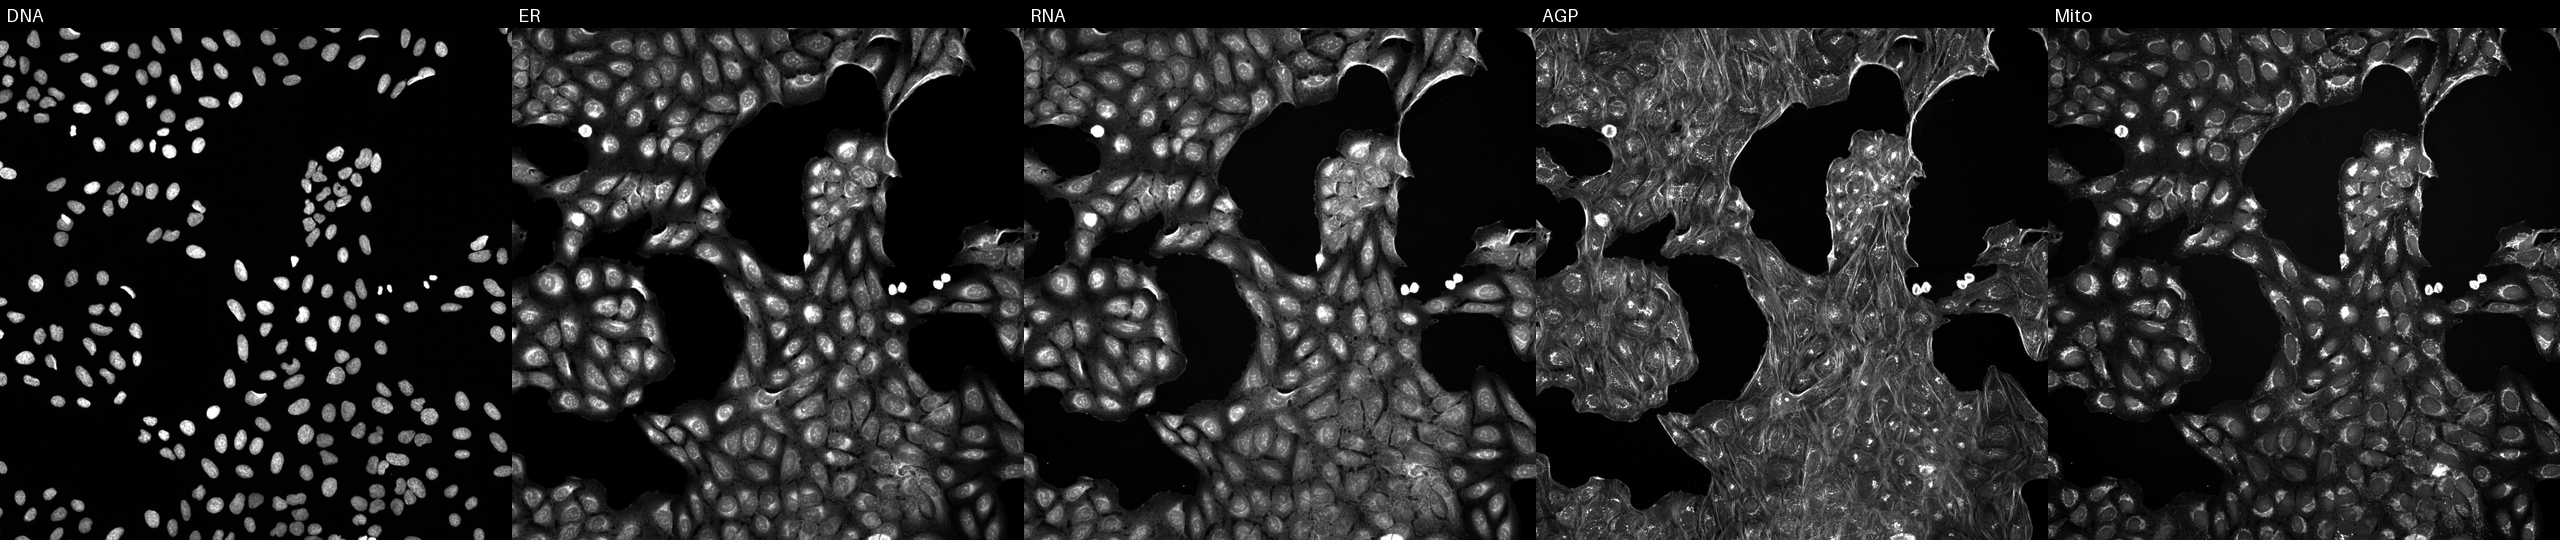
This image strip shows the five Cell Painting channels for a single field of U2OS cells treated with a small-molecule compound (InChIKey TXZPMHLMPKIUGK-UHFFFAOYSA-N) [SMILES: COc1ccccc1S(=O)(=O)Nc1ccc2c(c1)CN(C)C(=O)N2] (JUMP id JCP2022_087474). Channels (left→right): Hoechst 33342, concanavalin A, SYTO 14, phalloidin and WGA, MitoTracker.